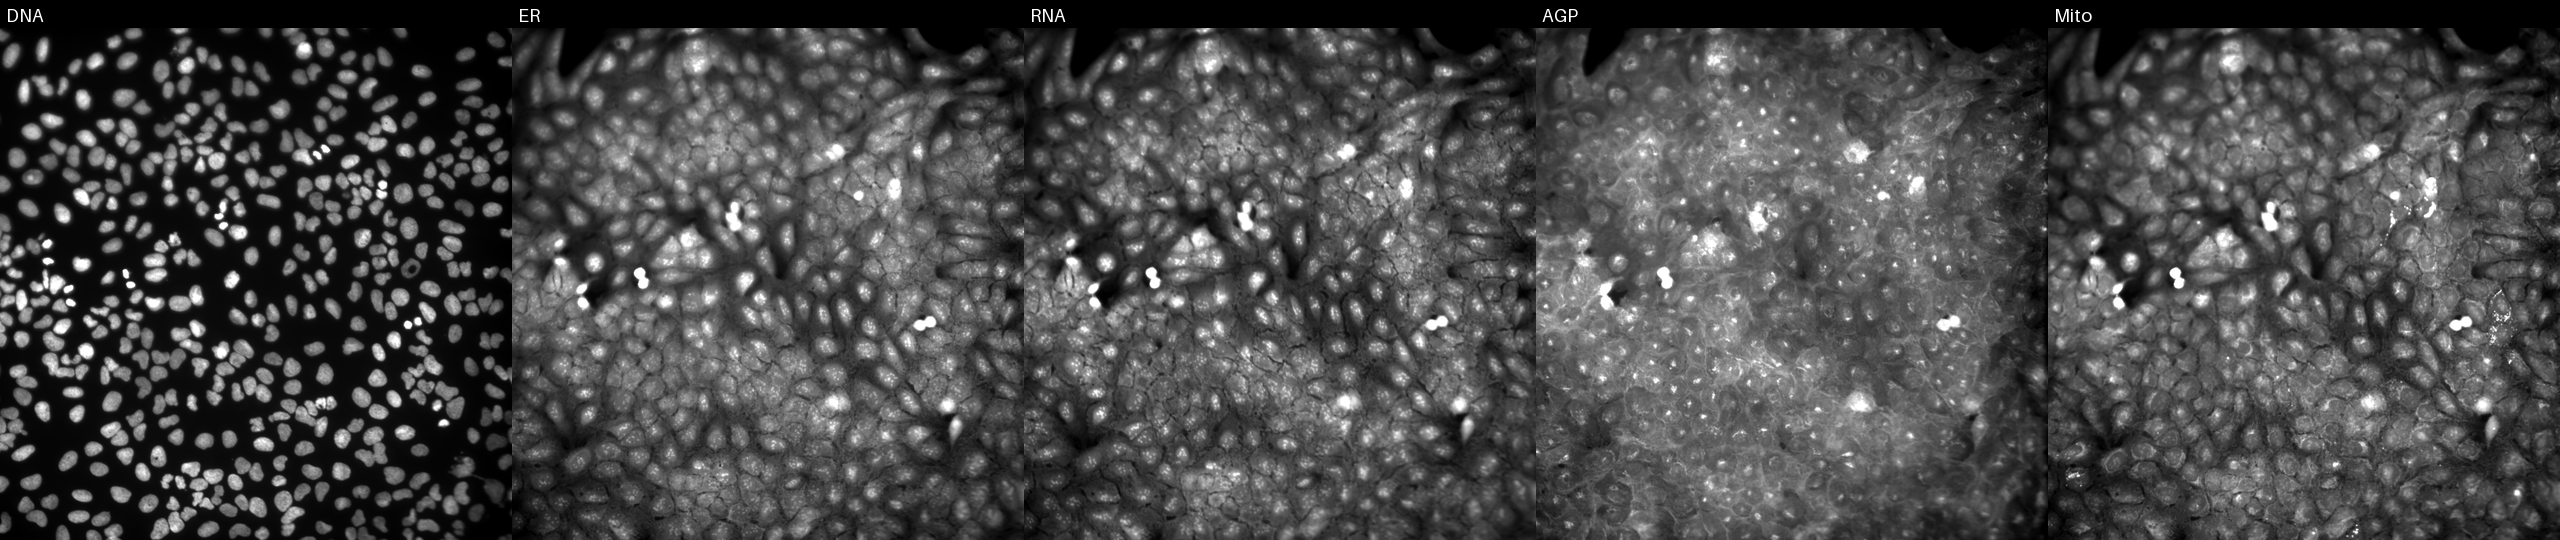
High-content fluorescence microscopy (Cell Painting). Cell line: U2OS. Perturbation: exposed to a small-molecule compound (InChIKey QCPWWWBTUSZYMF-UHFFFAOYSA-N). From left to right: DNA, ER, RNA, AGP, and Mito. Source 9, plate GR00003382, well AB41.